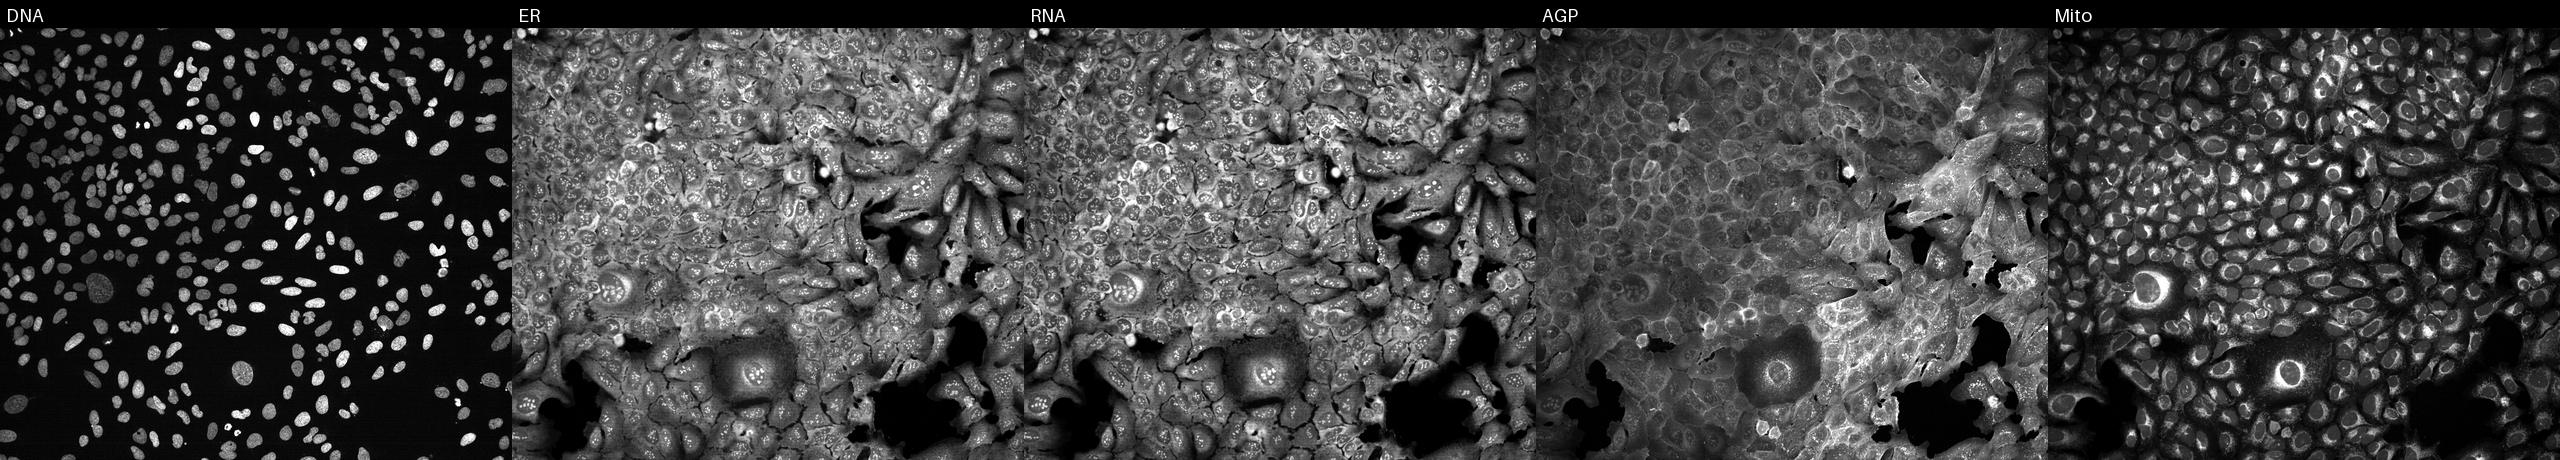
Five-channel Cell Painting image of U2OS cells CRISPR-edited to disrupt SEC11A. From left to right: DNA (nuclei); ER (endoplasmic reticulum); RNA (nucleoli and cytoplasmic RNA); AGP (actin cytoskeleton, Golgi, and plasma membrane); Mito (mitochondria). Source 13, plate CP-CC9-R6-19, well D15.